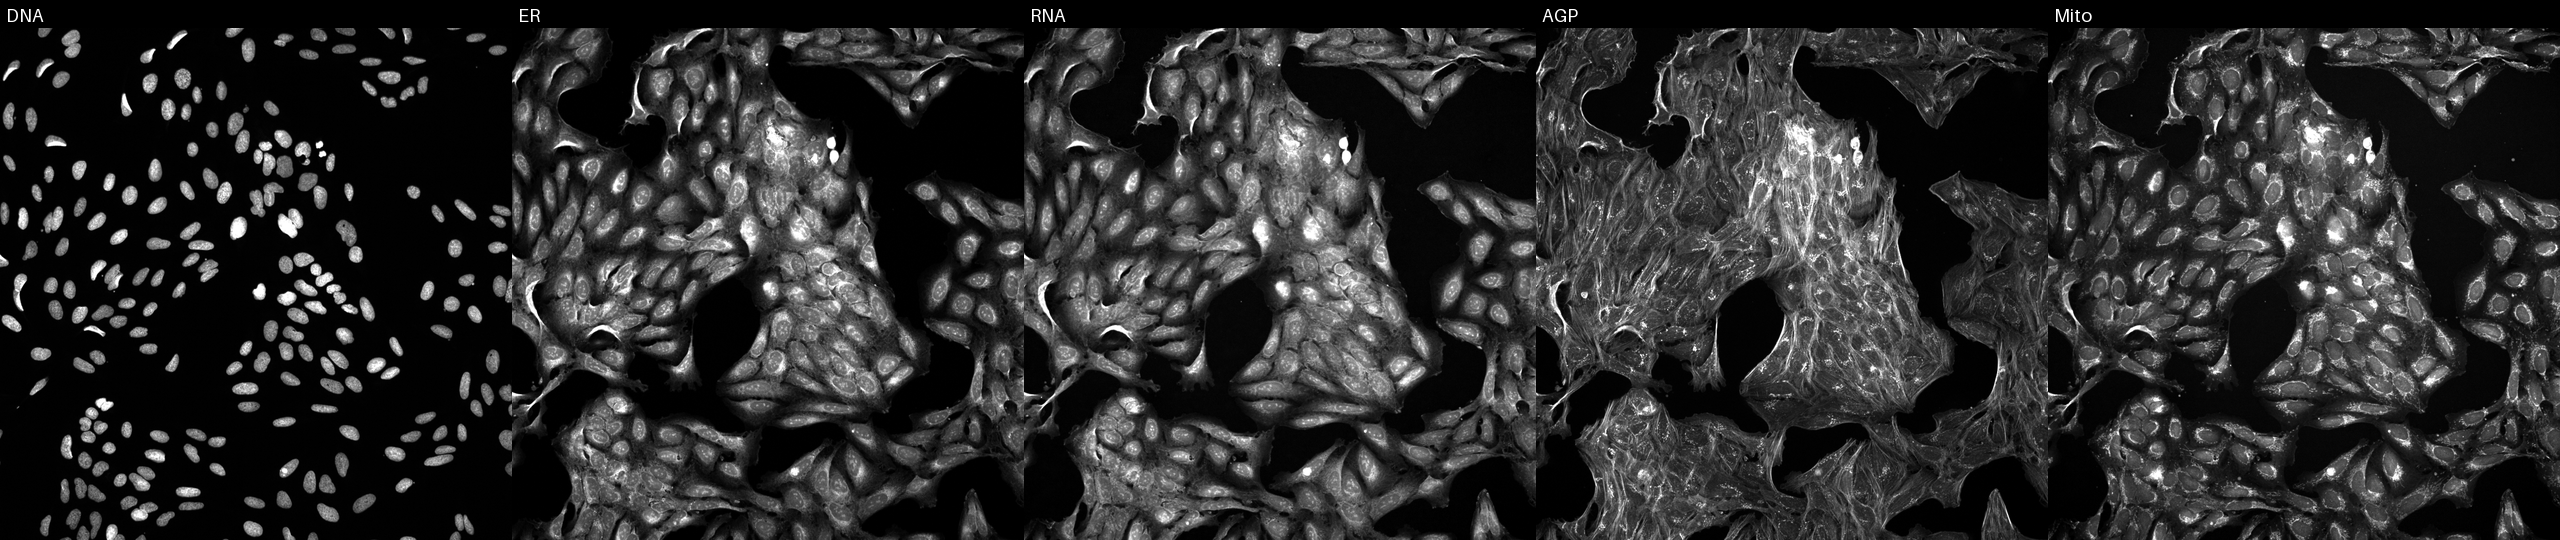
U2OS cells, Cell Painting assay, exposed to a small-molecule compound. Channels (left→right): DNA (nuclei); ER (endoplasmic reticulum); RNA (nucleoli and cytoplasmic RNA); AGP (actin cytoskeleton, Golgi, and plasma membrane); Mito (mitochondria). Each panel is percentile-stretched 16-bit fluorescence.